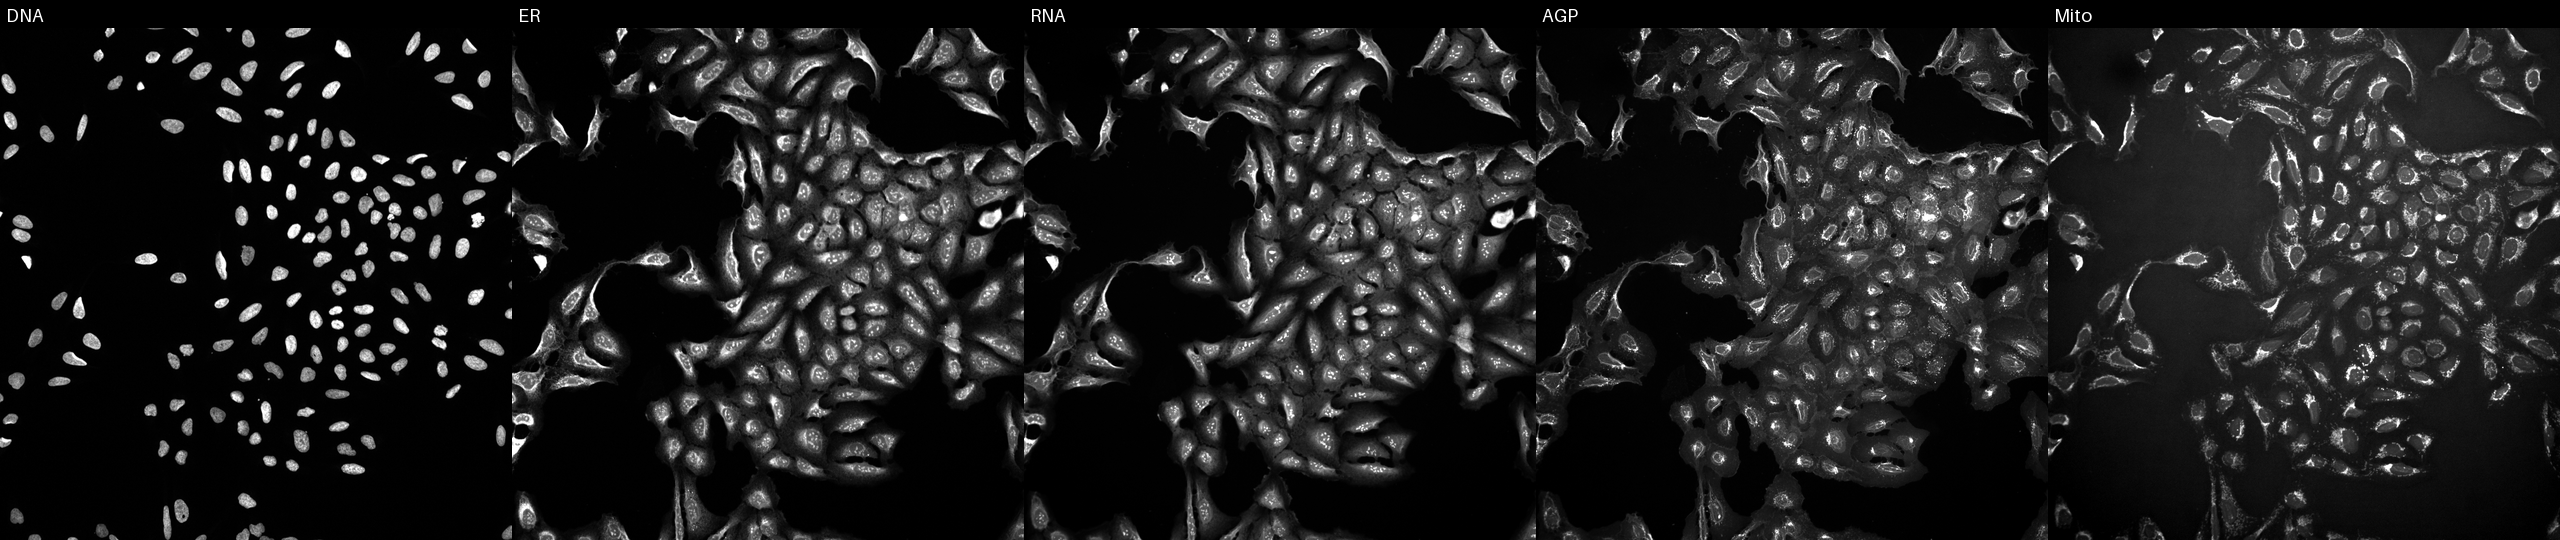
This image strip shows the five Cell Painting channels for a single field of U2OS cells exposed to DMSO alone as a negative control. From left to right: DNA (nuclei); ER (endoplasmic reticulum); RNA (nucleoli and cytoplasmic RNA); AGP (actin cytoskeleton, Golgi, and plasma membrane); Mito (mitochondria).